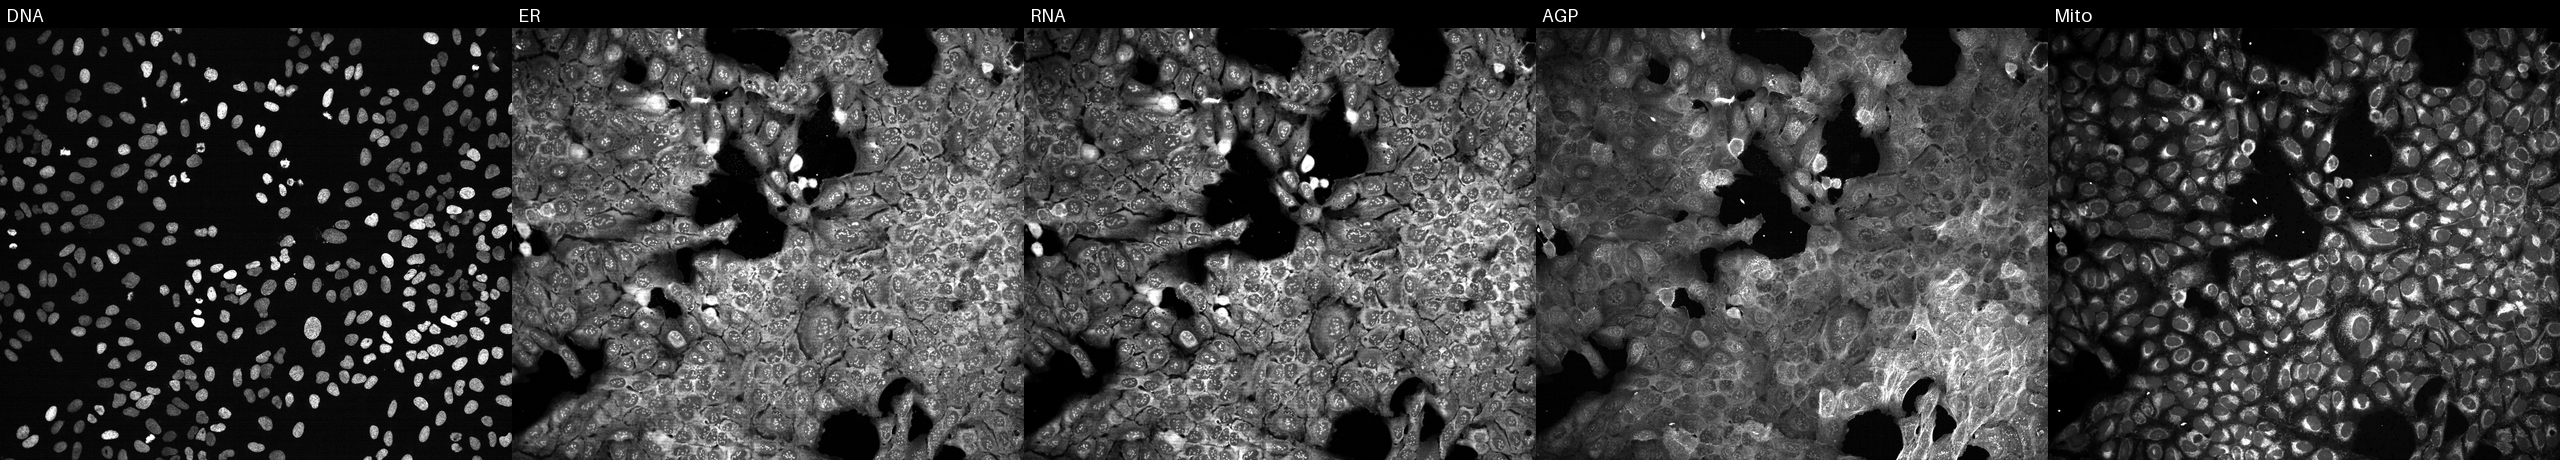
High-content fluorescence microscopy (Cell Painting). Cell line: U2OS. Perturbation: CRISPR-edited to disrupt CPN2 (JUMP id JCP2022_801476). The five panels, left to right, show Hoechst 33342, concanavalin A, SYTO 14, phalloidin and WGA, MitoTracker. Source 13, plate CP-CC9-R2-01, well H19.